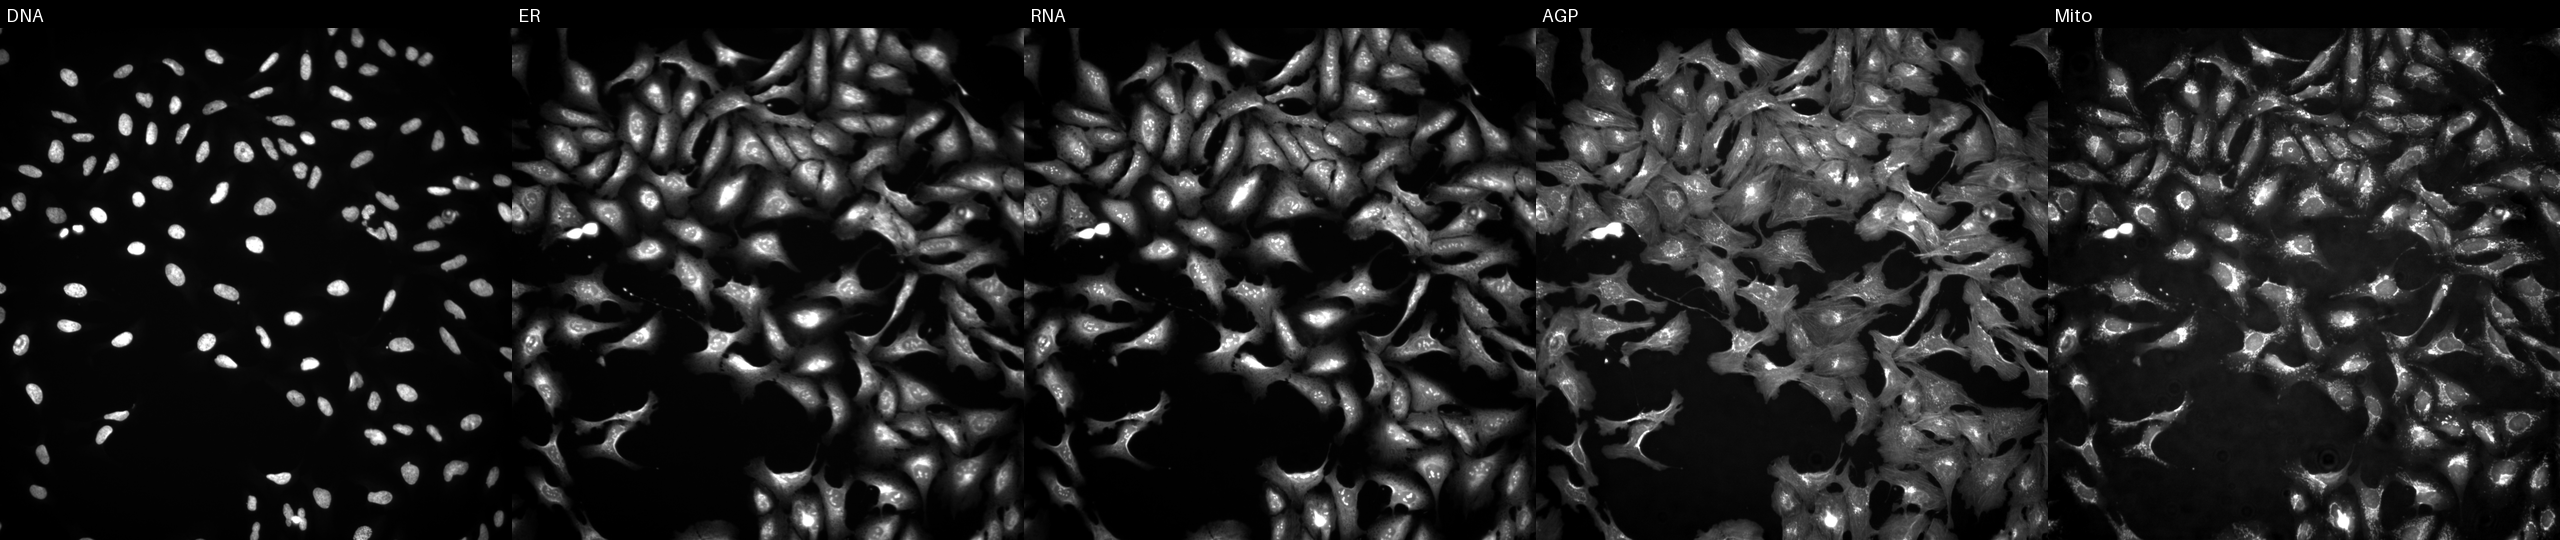
U2OS cells, Cell Painting assay, overexpressing NUAK2 via ORF transduction (JUMP id JCP2022_914185). Channels (left→right): DNA, ER, RNA, AGP, and Mito. Each panel is percentile-stretched 16-bit fluorescence. Source 4, plate BR00123945, well B17.